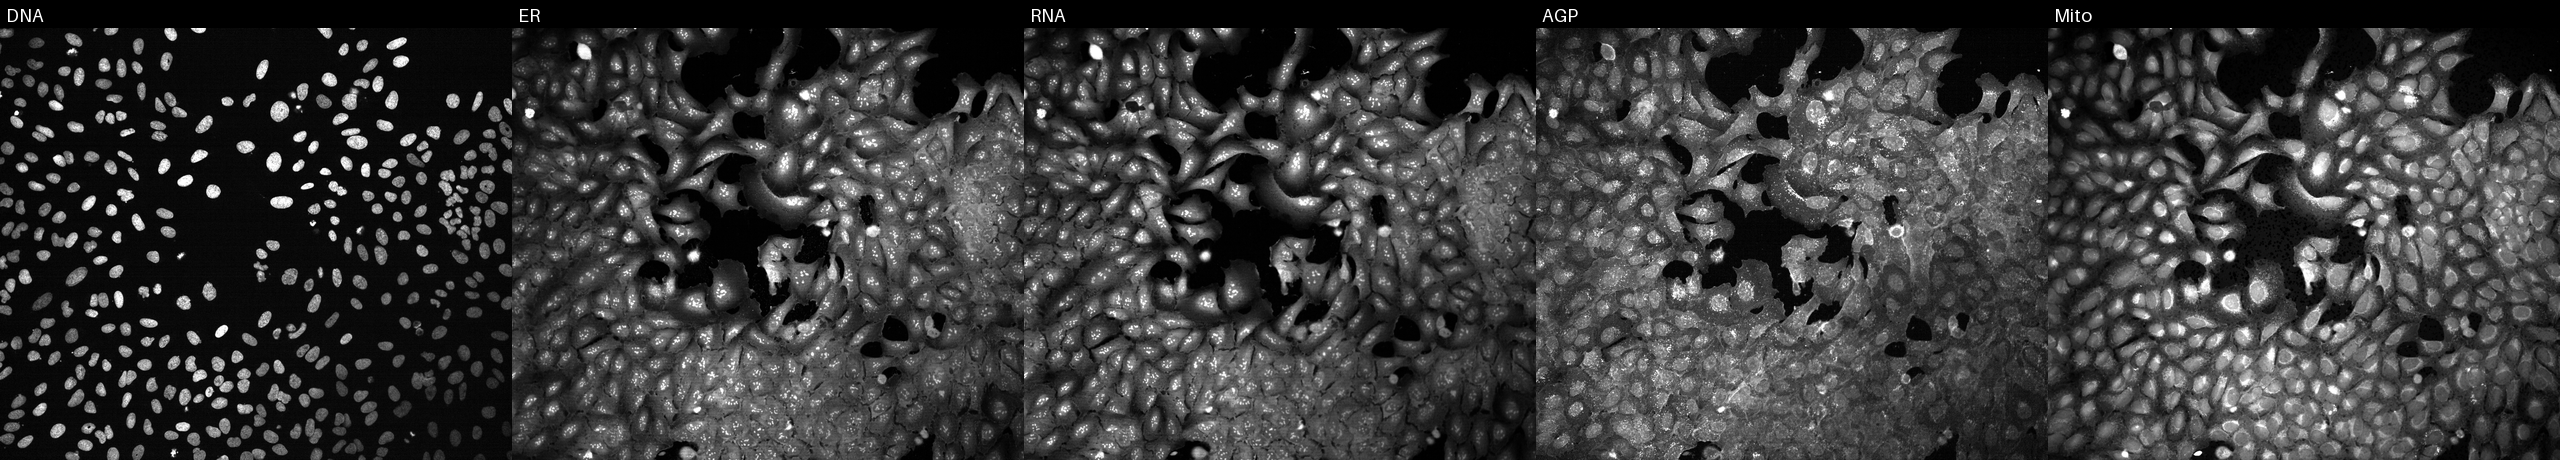
High-content fluorescence microscopy (Cell Painting). Cell line: U2OS. Perturbation: following CRISPR knockout of HCCS. From left to right: DNA (nuclei); ER (endoplasmic reticulum); RNA (nucleoli and cytoplasmic RNA); AGP (actin cytoskeleton, Golgi, and plasma membrane); Mito (mitochondria). Source 13, plate CP-CC9-R1-02, well M21.